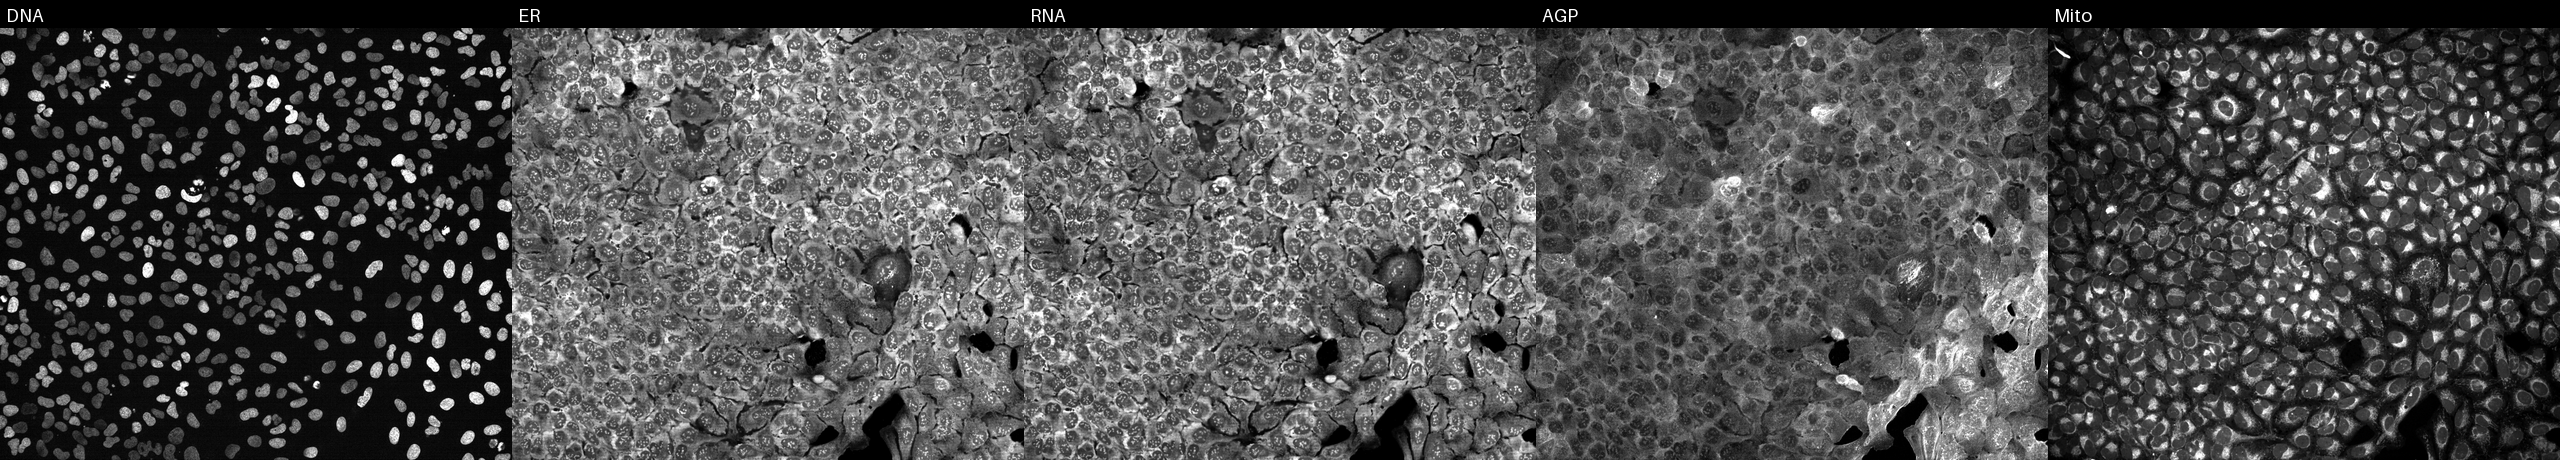
High-content fluorescence microscopy (Cell Painting). Cell line: U2OS. Perturbation: following CRISPR knockout of GUCY1B3 (JUMP id JCP2022_802979). Channels (left→right): DNA, ER, RNA, AGP, and Mito. Source 13, plate CP-CC9-R2-01, well G10.